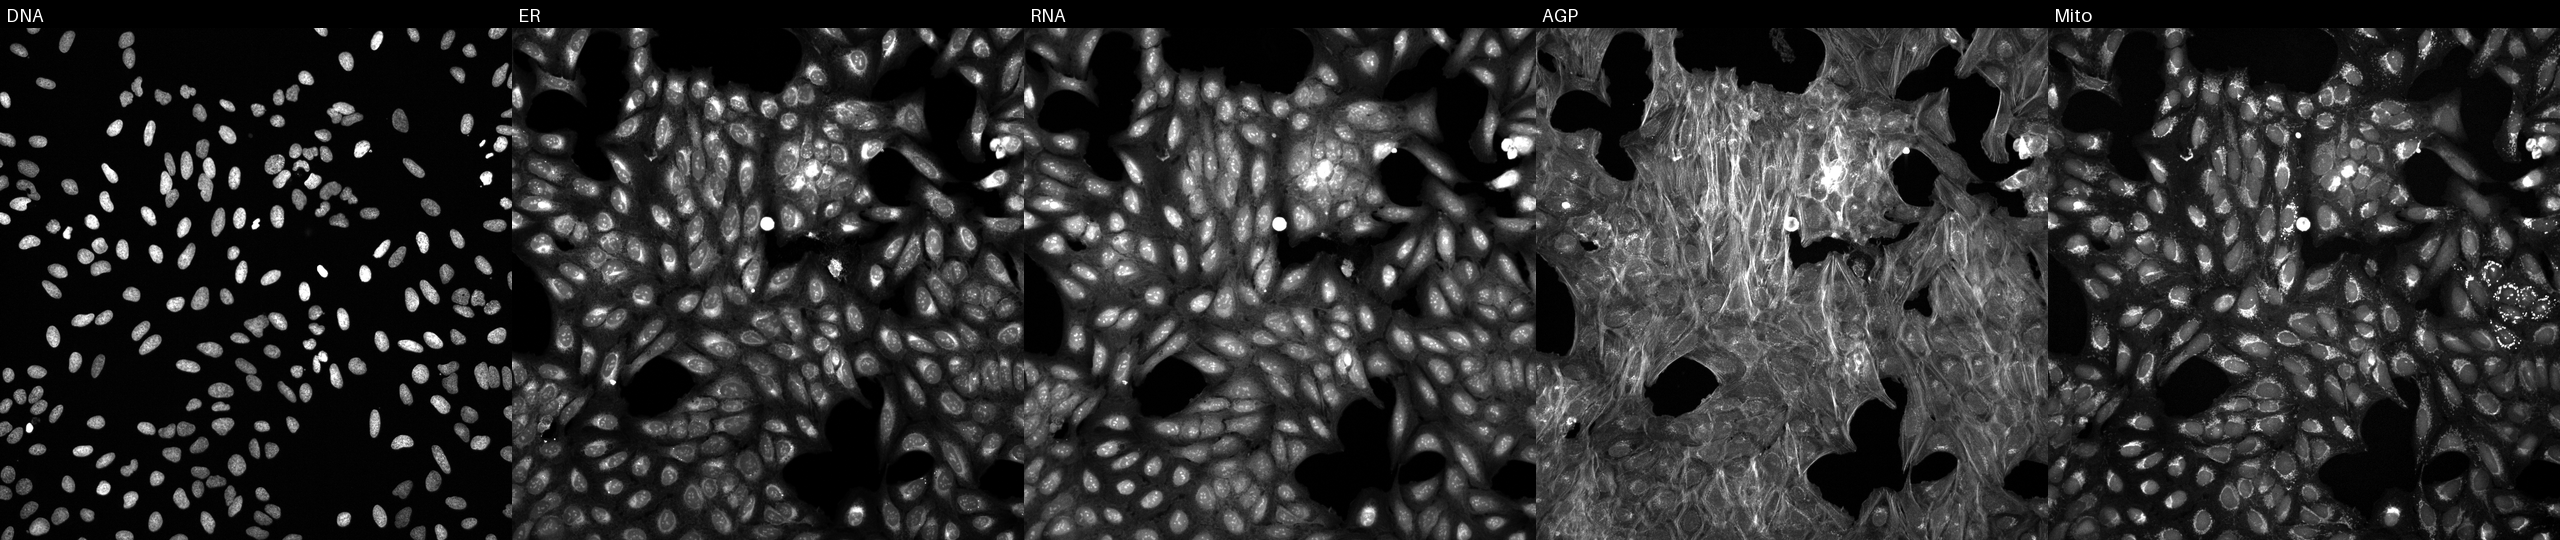
This image strip shows the five Cell Painting channels for a single field of U2OS cells perturbed with a small-molecule compound (InChIKey ZDXPYRJPNDTMRX-UHFFFAOYSA-N) (JUMP id JCP2022_112702). From left to right: DNA (nuclei); ER (endoplasmic reticulum); RNA (nucleoli and cytoplasmic RNA); AGP (actin cytoskeleton, Golgi, and plasma membrane); Mito (mitochondria).